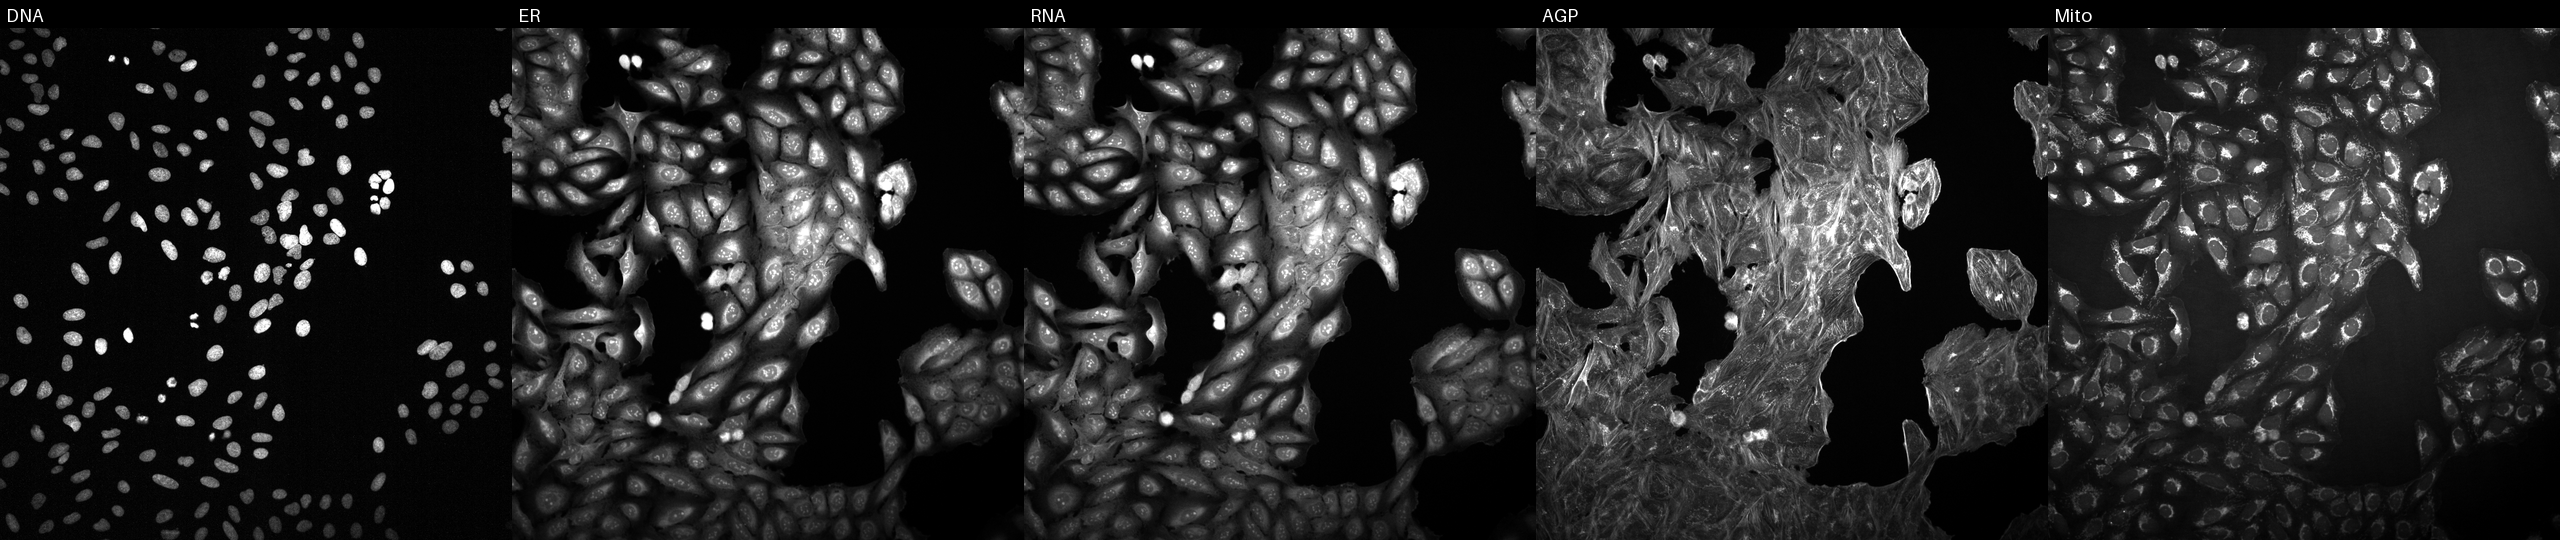
U2OS cells, Cell Painting assay, treated with a small-molecule compound (InChIKey UKCVAURUDUCLCA-UHFFFAOYSA-N). From left to right: DNA (nuclei); ER (endoplasmic reticulum); RNA (nucleoli and cytoplasmic RNA); AGP (actin cytoskeleton, Golgi, and plasma membrane); Mito (mitochondria). Each panel is percentile-stretched 16-bit fluorescence. Source 2, plate 1053601763, well A20.